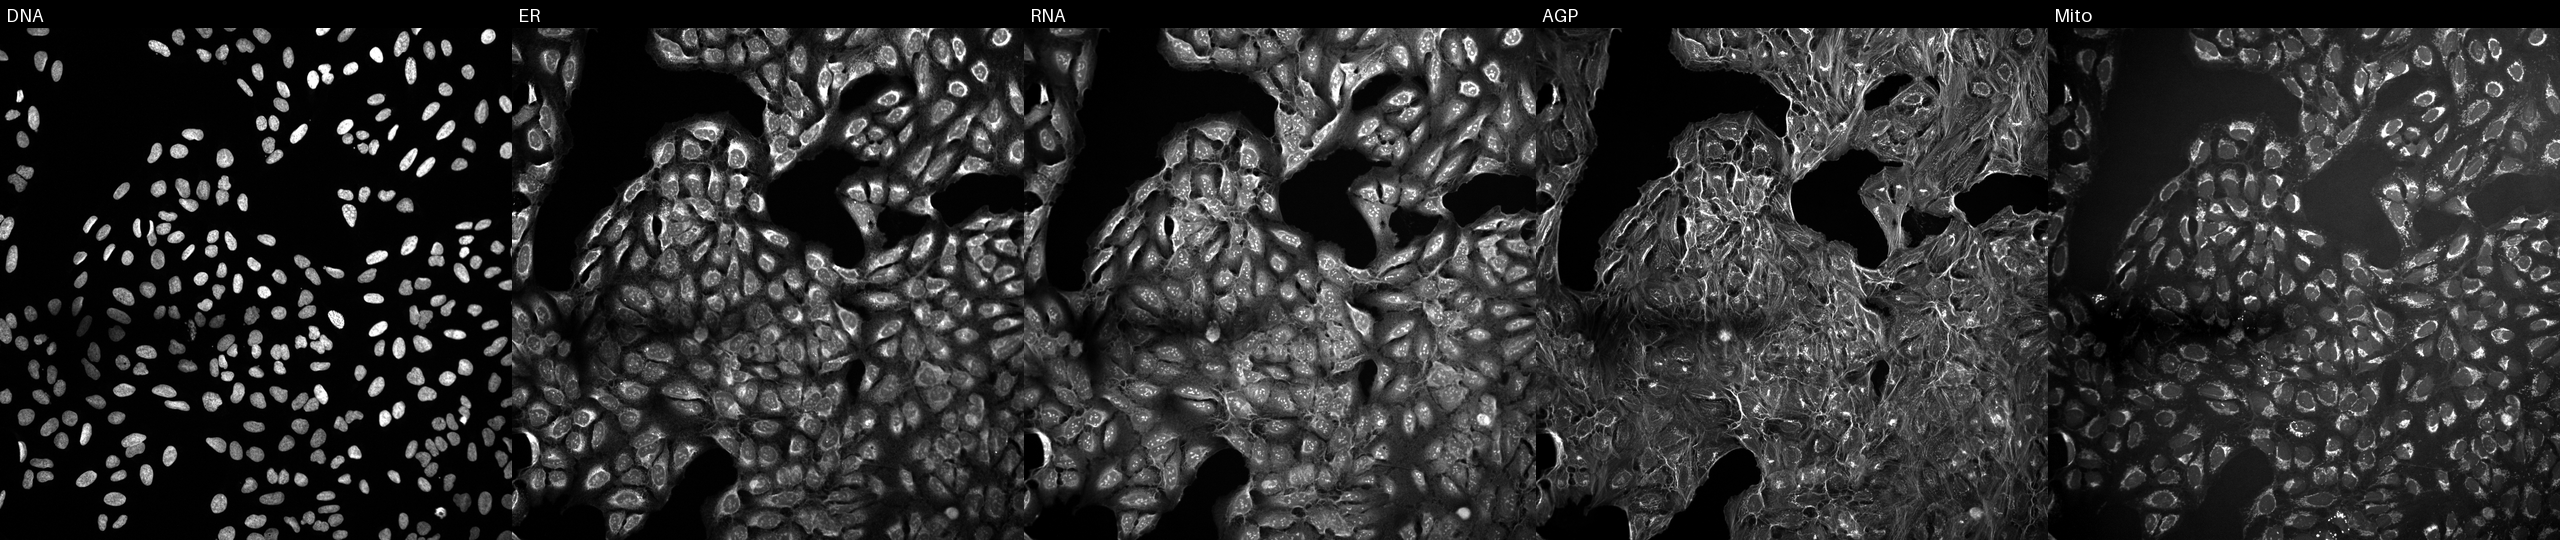
Five-channel Cell Painting image of U2OS cells exposed to a small-molecule compound (InChIKey AOWREGJRZHRUBM-UHFFFAOYSA-N) [SMILES: Cc1nn(C)c2nc(C3CCCN(Cc4cscn4)C3)ccc12]. The five panels, left to right, show DNA (nuclei); ER (endoplasmic reticulum); RNA (nucleoli and cytoplasmic RNA); AGP (actin cytoskeleton, Golgi, and plasma membrane); Mito (mitochondria).